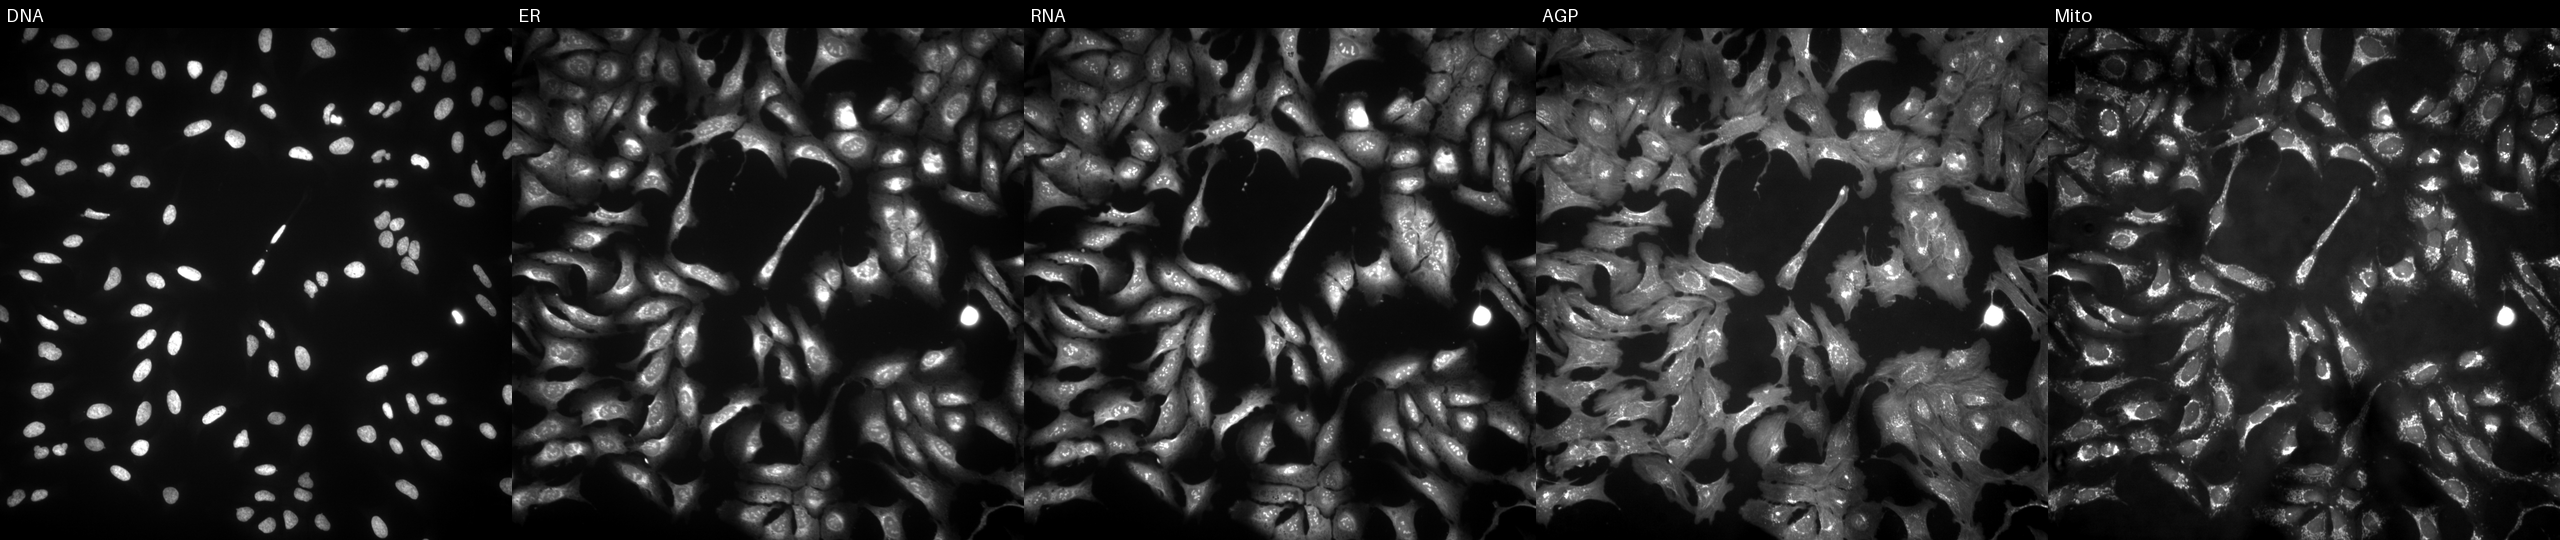
Five-channel Cell Painting image of U2OS cells with PIK3R3 overexpressed (ORF). Panels show, left to right, Hoechst 33342, concanavalin A, SYTO 14, phalloidin and WGA, MitoTracker.